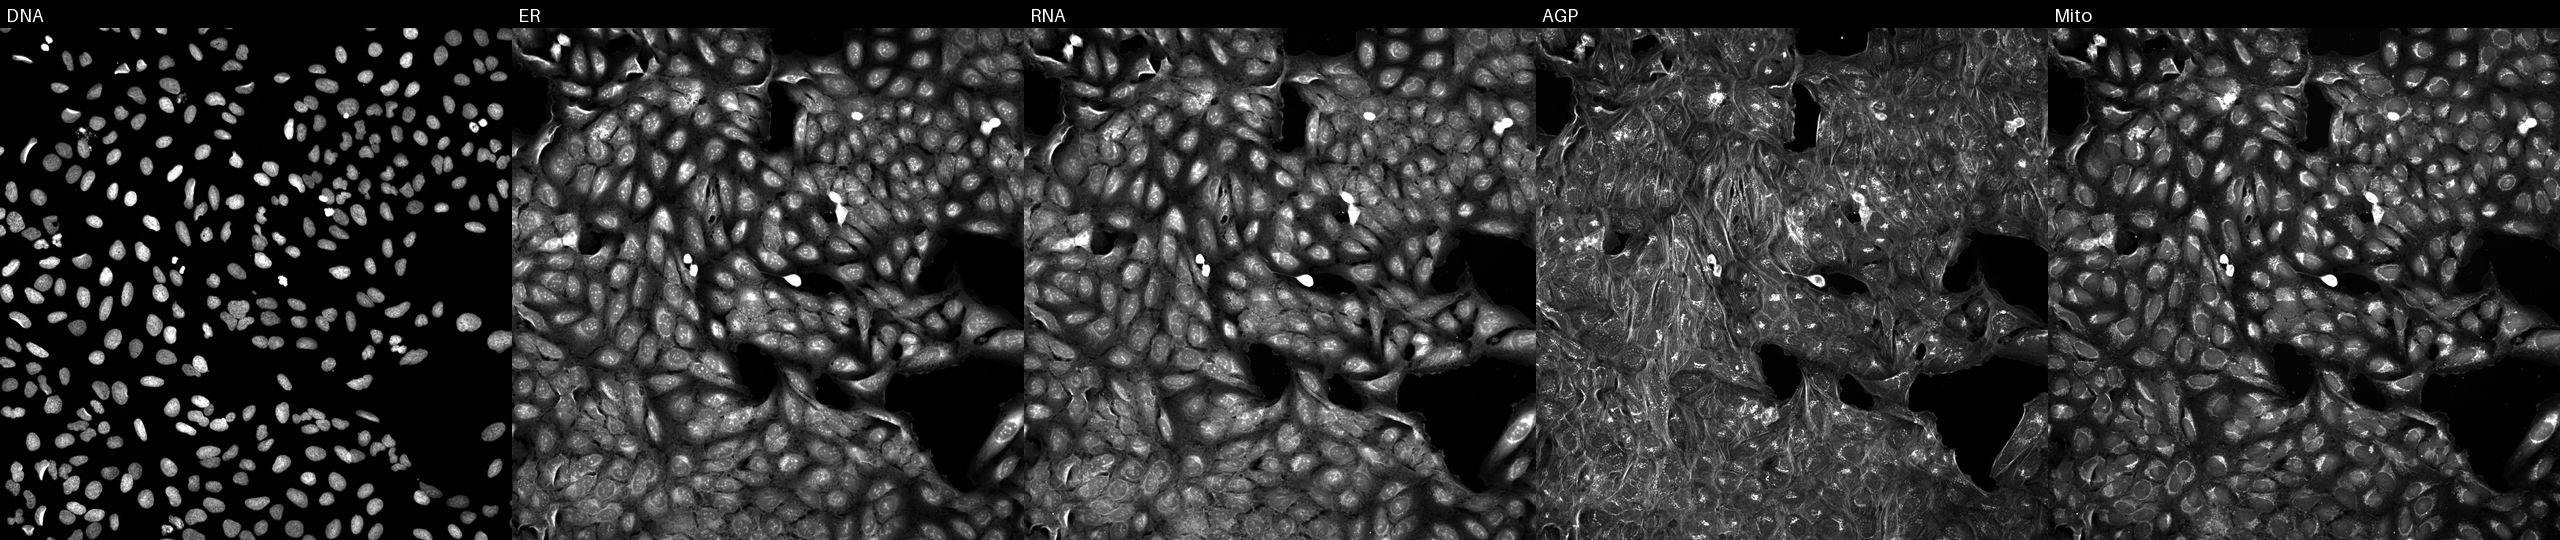
This image strip shows the five Cell Painting channels for a single field of U2OS cells perturbed with a small-molecule compound (InChIKey IIQNCUGEKSTGSZ-UHFFFAOYSA-N). Panels show, left to right, Hoechst 33342, concanavalin A, SYTO 14, phalloidin and WGA, MitoTracker.